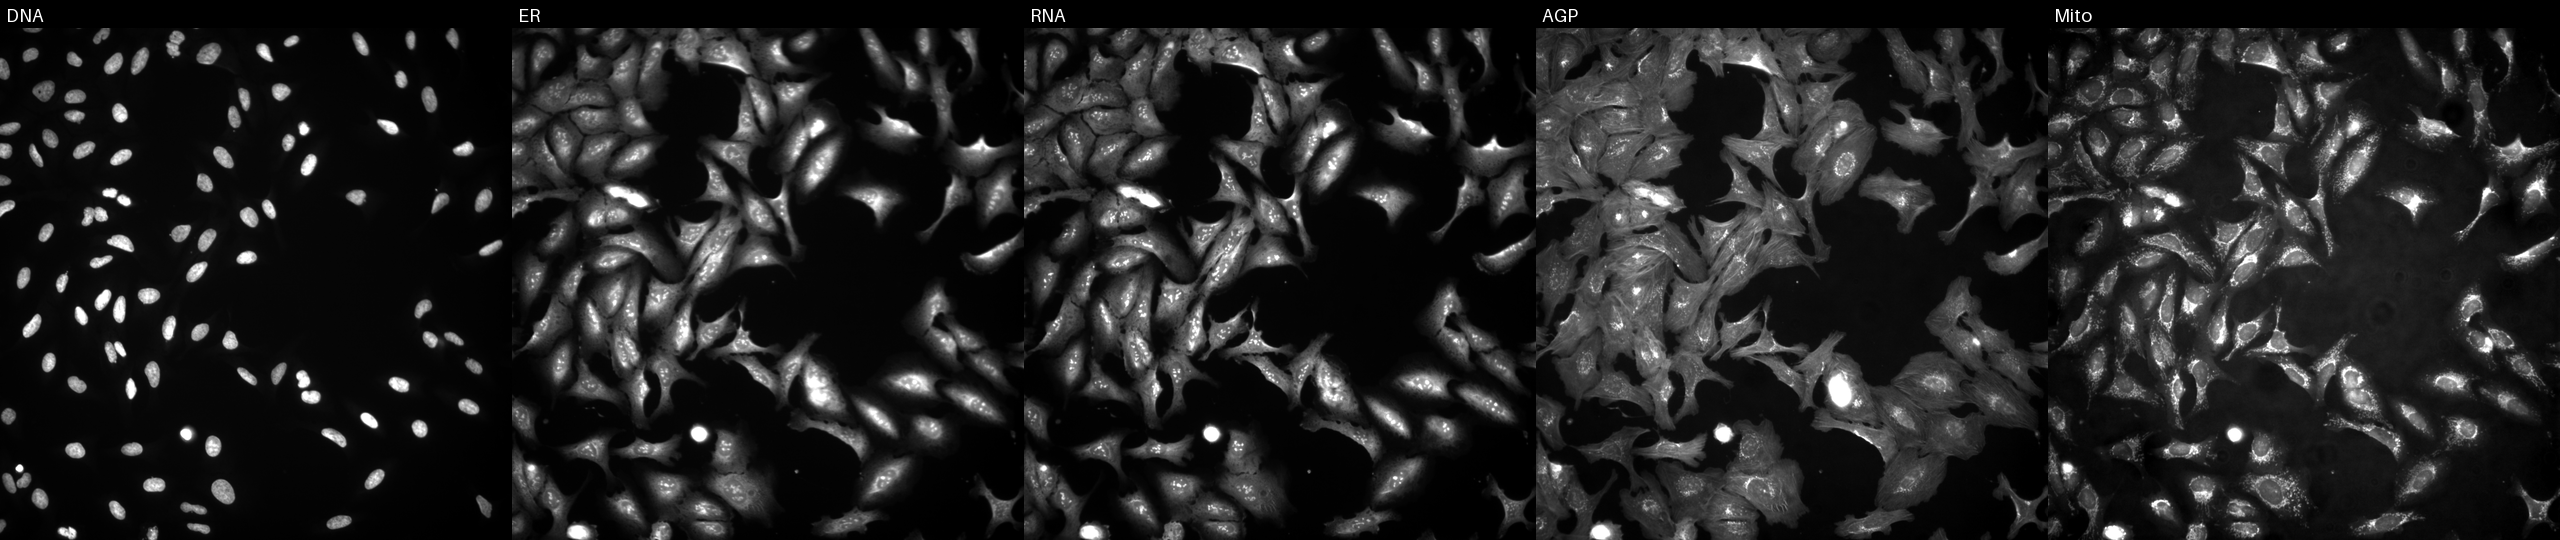
High-content fluorescence microscopy (Cell Painting). Cell line: U2OS. Perturbation: overexpressing FGA via ORF transduction. From left to right: Hoechst 33342, concanavalin A, SYTO 14, phalloidin and WGA, MitoTracker. Source 4, plate BR00124784, well C17.